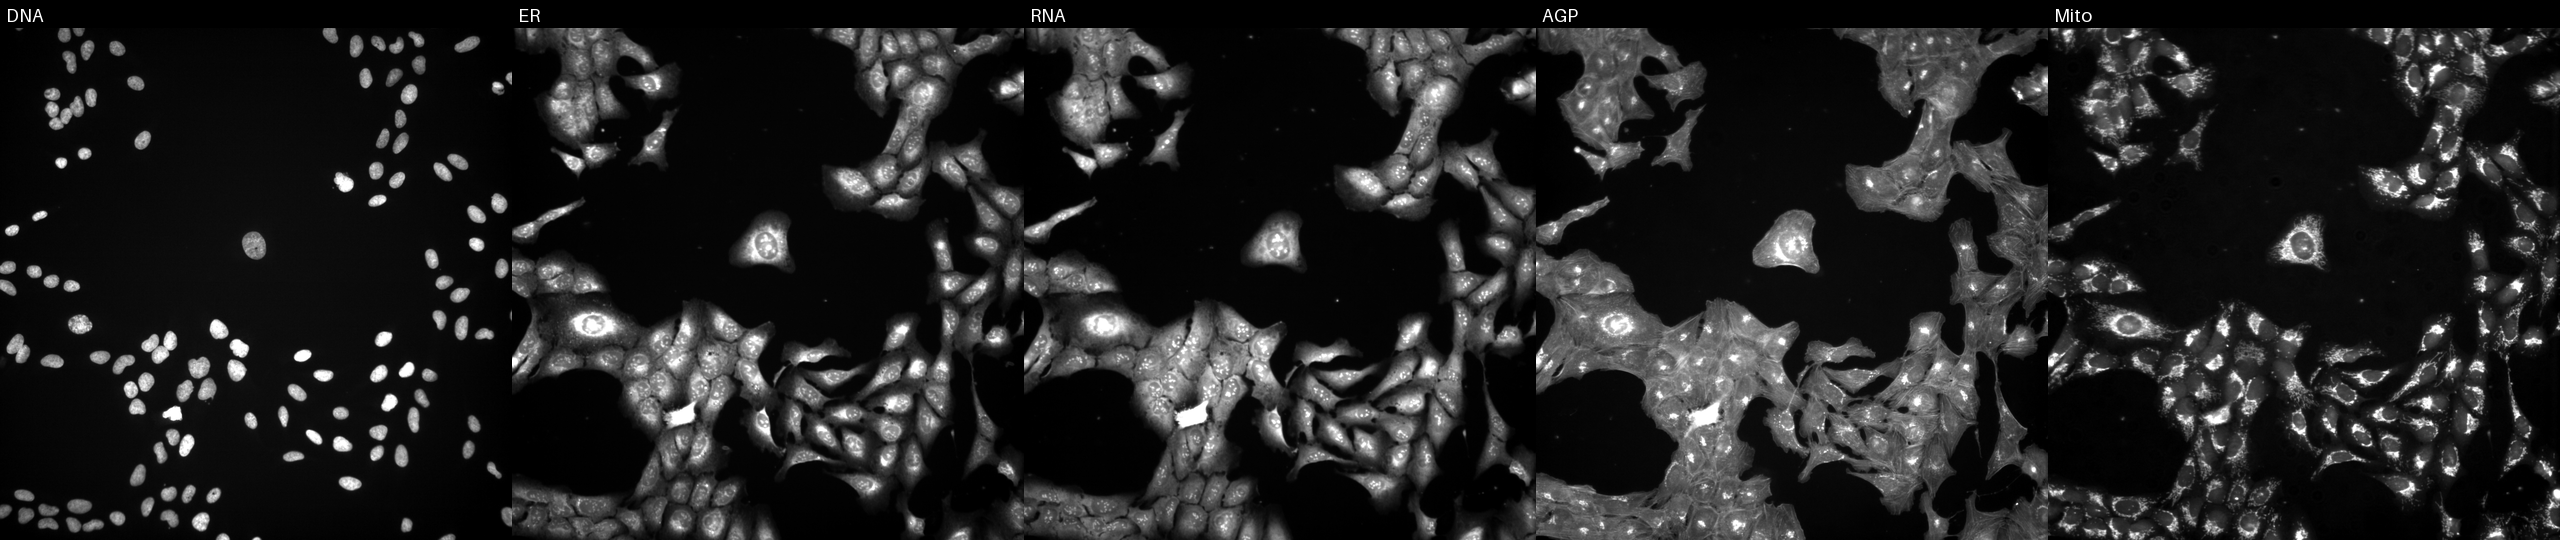
U2OS cells, Cell Painting assay, treated with a small-molecule compound. From left to right: DNA (nuclei); ER (endoplasmic reticulum); RNA (nucleoli and cytoplasmic RNA); AGP (actin cytoskeleton, Golgi, and plasma membrane); Mito (mitochondria). Each panel is percentile-stretched 16-bit fluorescence.